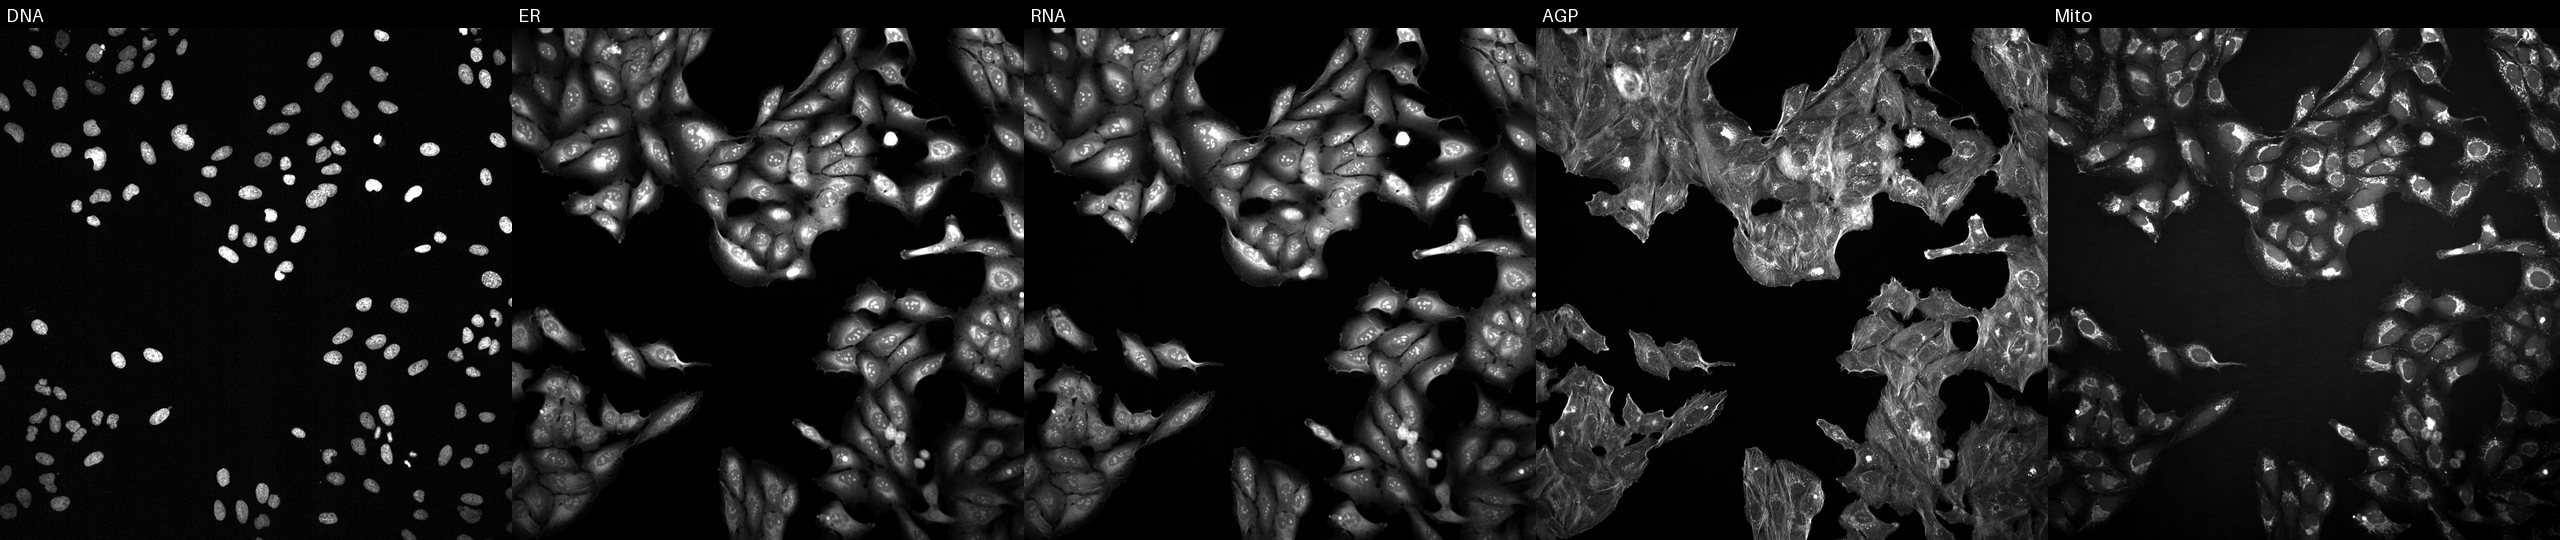
The five panels, left to right, show Hoechst 33342, concanavalin A, SYTO 14, phalloidin and WGA, MitoTracker. U2OS osteosarcoma cells exposed to a small-molecule compound (JUMP id JCP2022_070432). Cell Painting assay, JUMP-CP dataset.